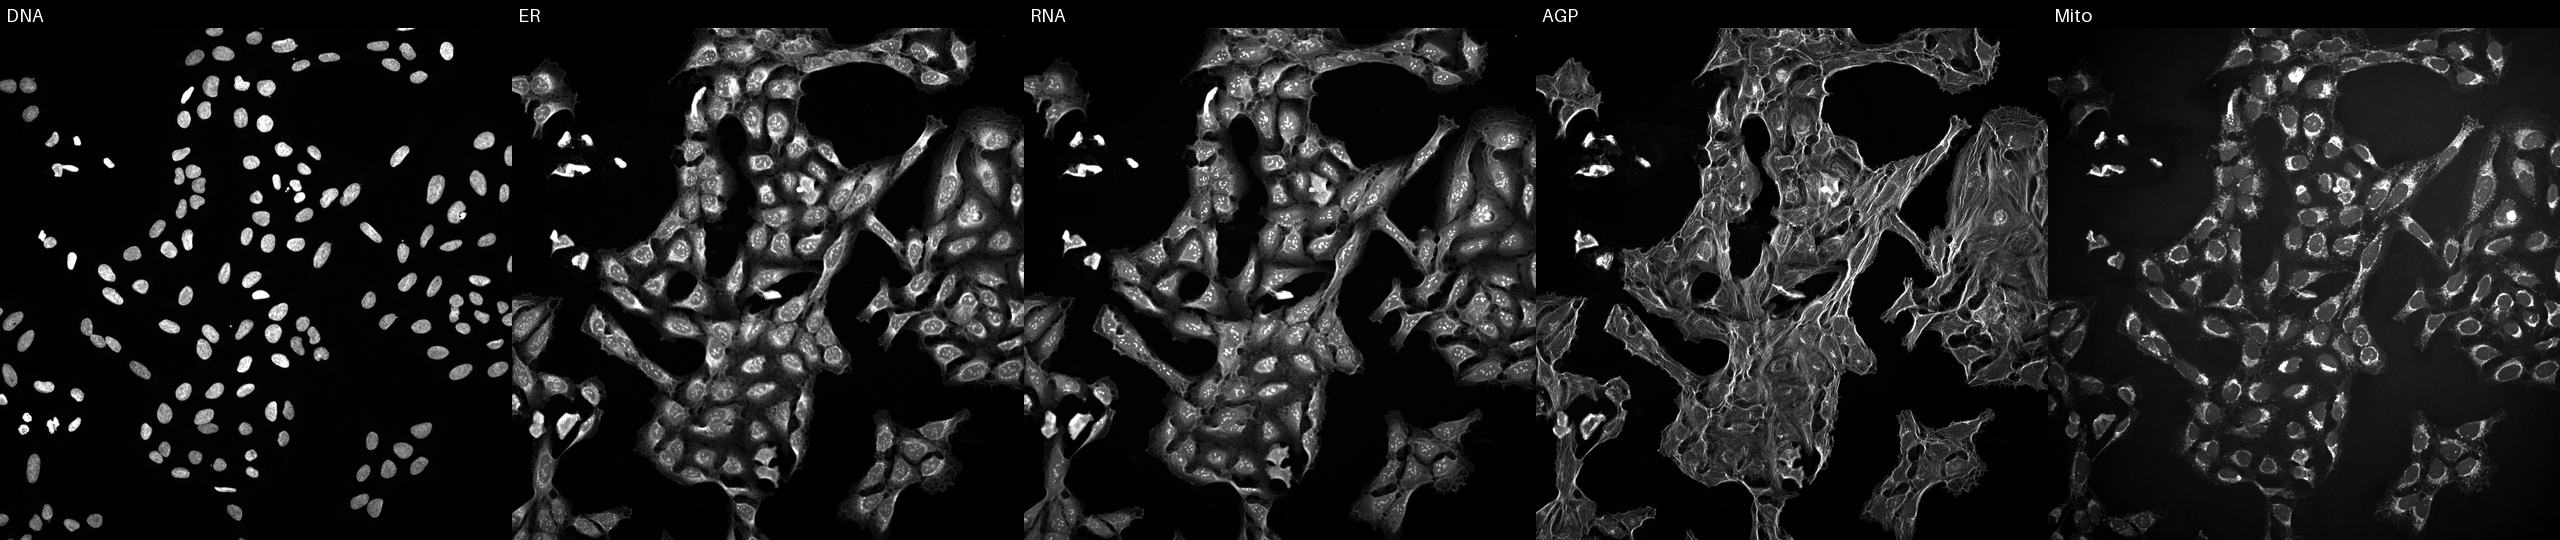
U2OS cells, Cell Painting assay, perturbed with a small-molecule compound (InChIKey RIKMMFOAQPJVMX-UHFFFAOYSA-N) (JUMP id JCP2022_078588). The five panels, left to right, show Hoechst 33342, concanavalin A, SYTO 14, phalloidin and WGA, MitoTracker. Each panel is percentile-stretched 16-bit fluorescence.